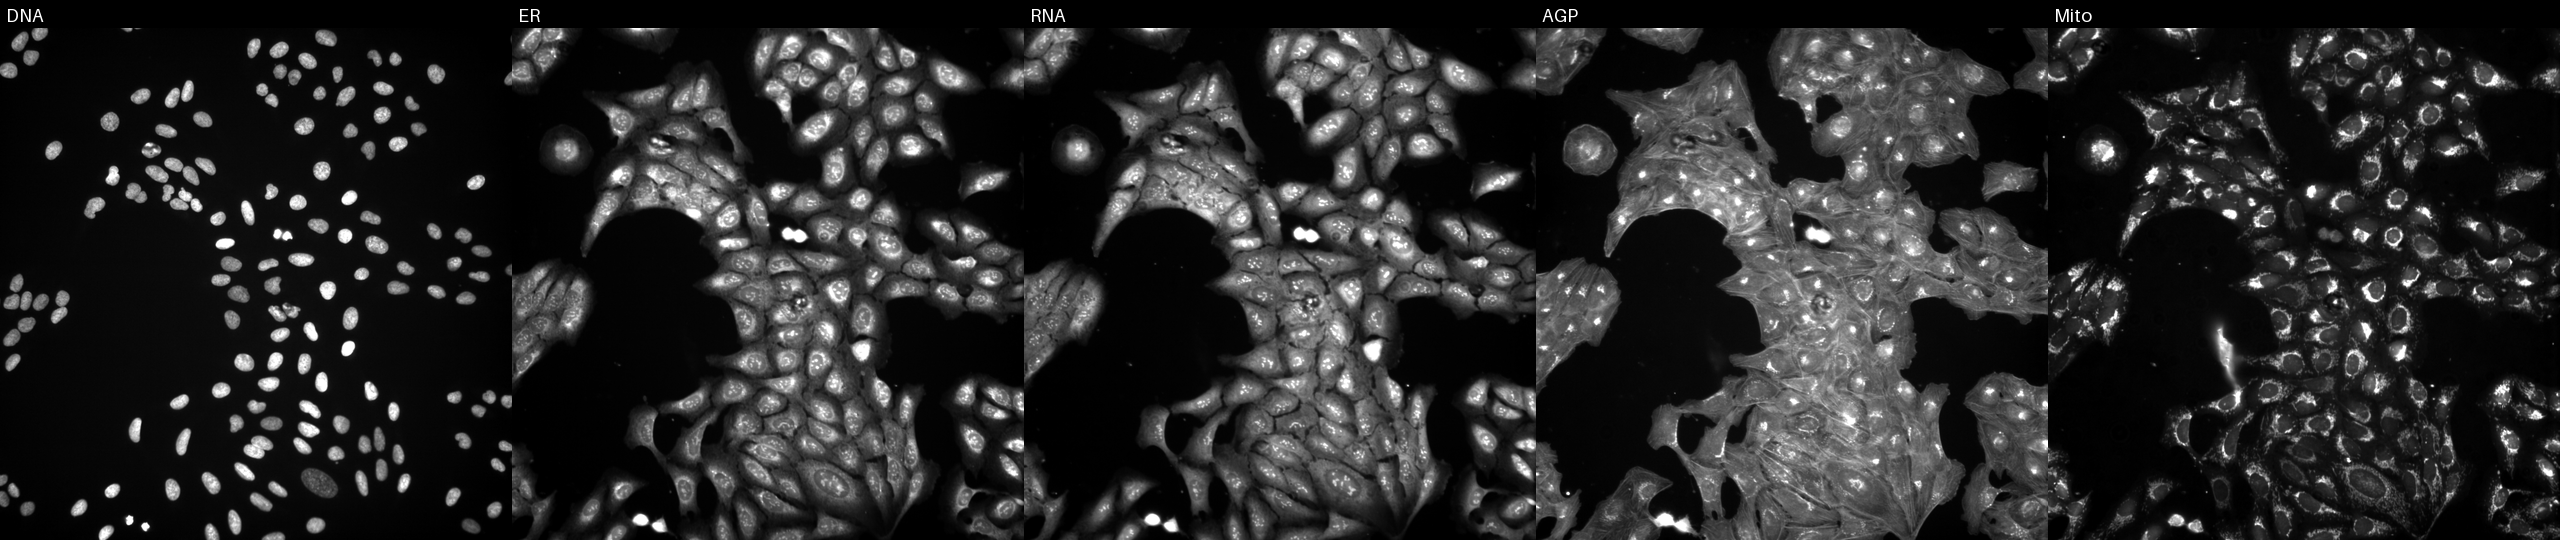
U2OS cells, Cell Painting assay, treated with a small-molecule compound (InChIKey UJDIPRKSSAIILK-UHFFFAOYSA-N) (JUMP id JCP2022_089565). Channels (left→right): DNA (nuclei); ER (endoplasmic reticulum); RNA (nucleoli and cytoplasmic RNA); AGP (actin cytoskeleton, Golgi, and plasma membrane); Mito (mitochondria). Each panel is percentile-stretched 16-bit fluorescence. Source 3, plate BR5867a3, well K14.